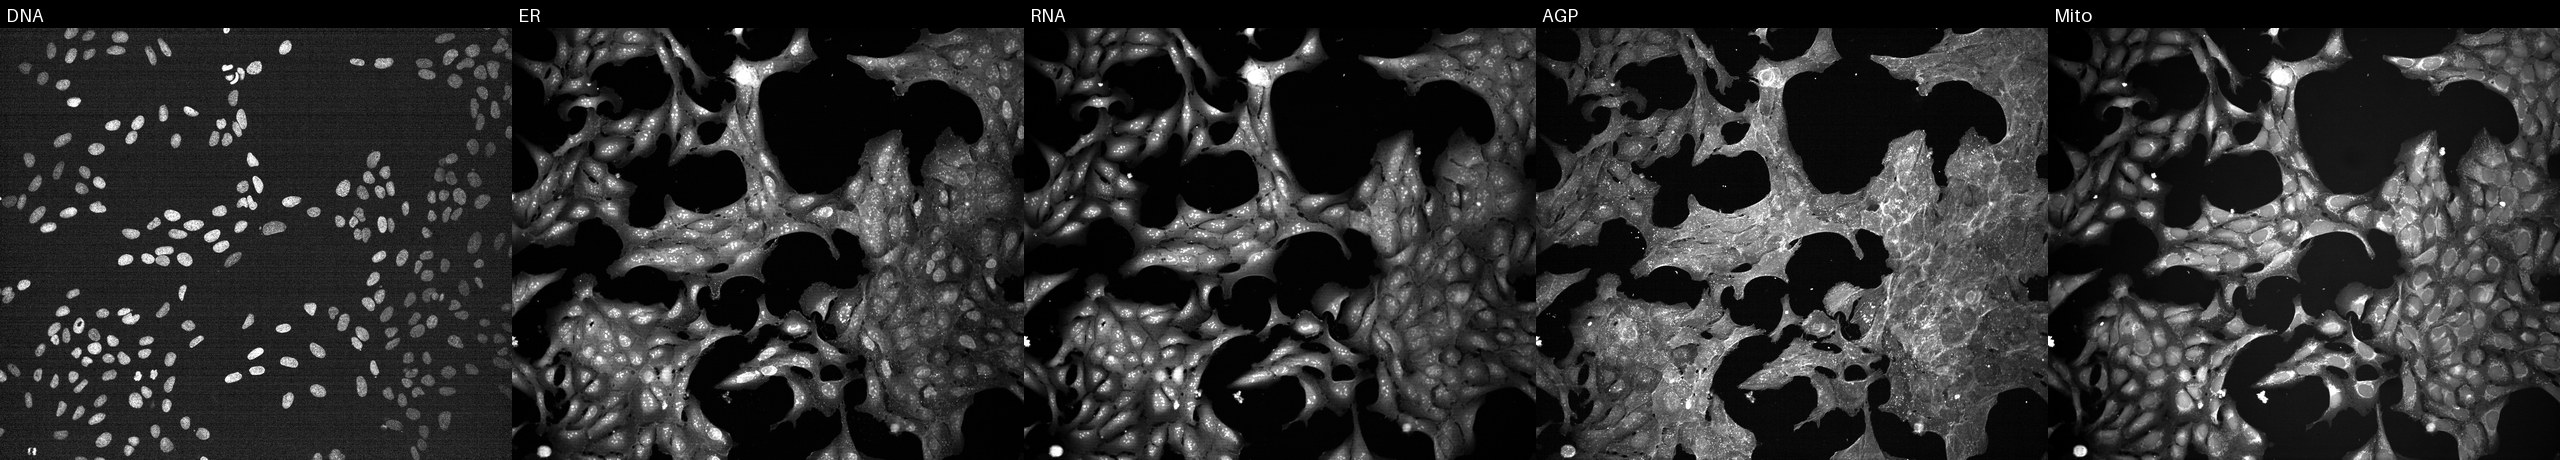
Five-channel Cell Painting image of U2OS cells exposed to a small-molecule compound (InChIKey FYIBXBFDXNPBSF-UHFFFAOYSA-N) (JUMP id JCP2022_023781). The five panels, left to right, show DNA (nuclei); ER (endoplasmic reticulum); RNA (nucleoli and cytoplasmic RNA); AGP (actin cytoskeleton, Golgi, and plasma membrane); Mito (mitochondria). Source 7, plate CP1-SC1-25, well J23.